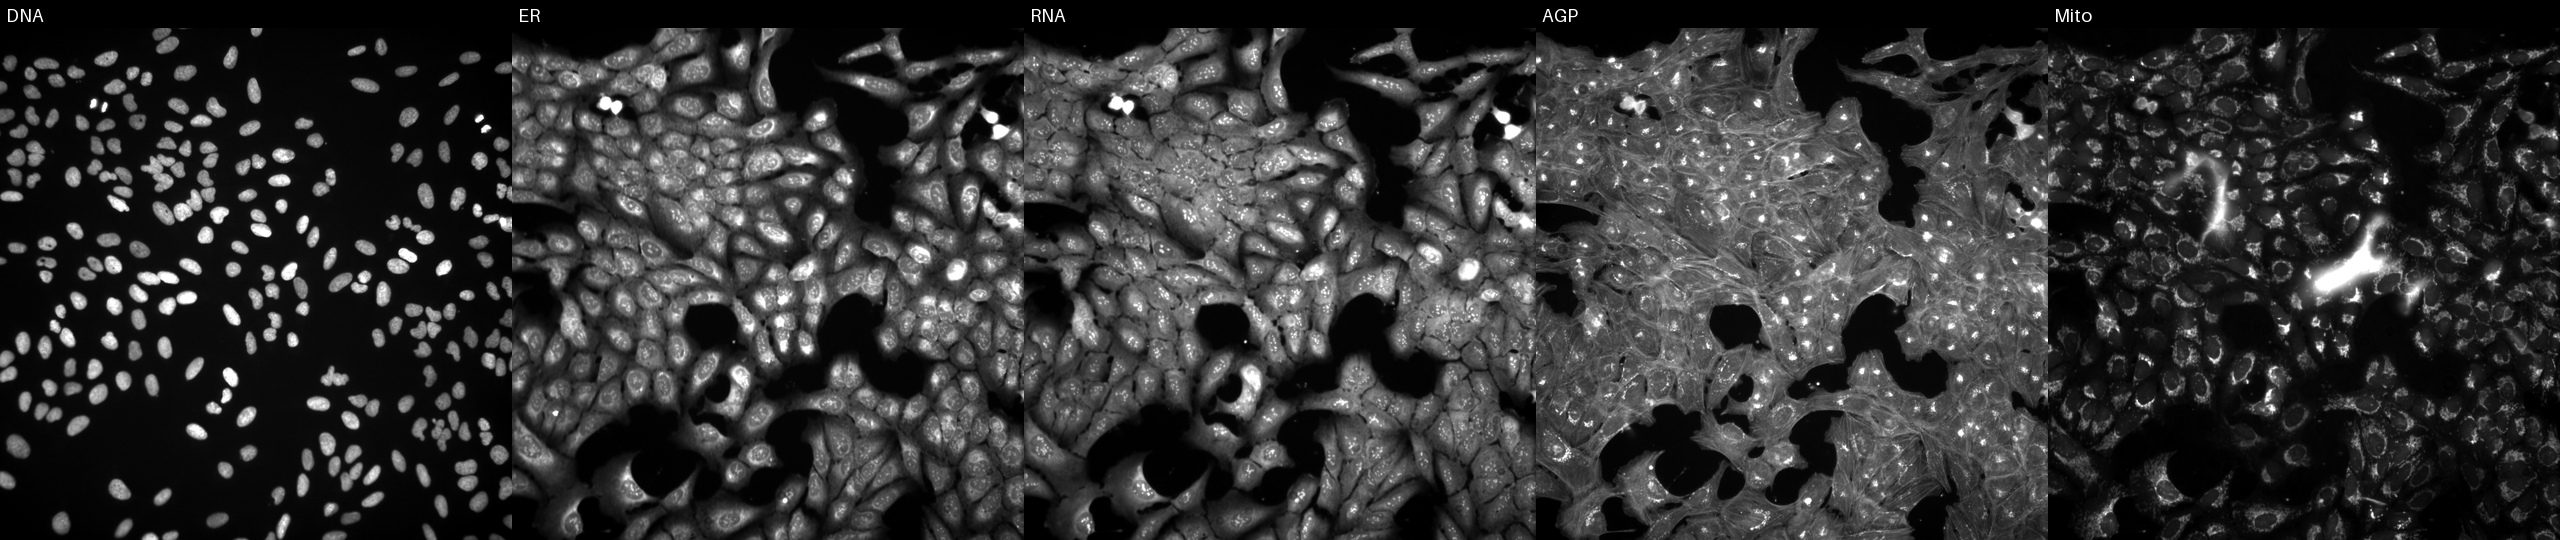
Five-channel Cell Painting image of U2OS cells exposed to a small-molecule compound (InChIKey UXUFAUJVKULPJG-UHFFFAOYSA-N). Channels (left→right): Hoechst 33342, concanavalin A, SYTO 14, phalloidin and WGA, MitoTracker.